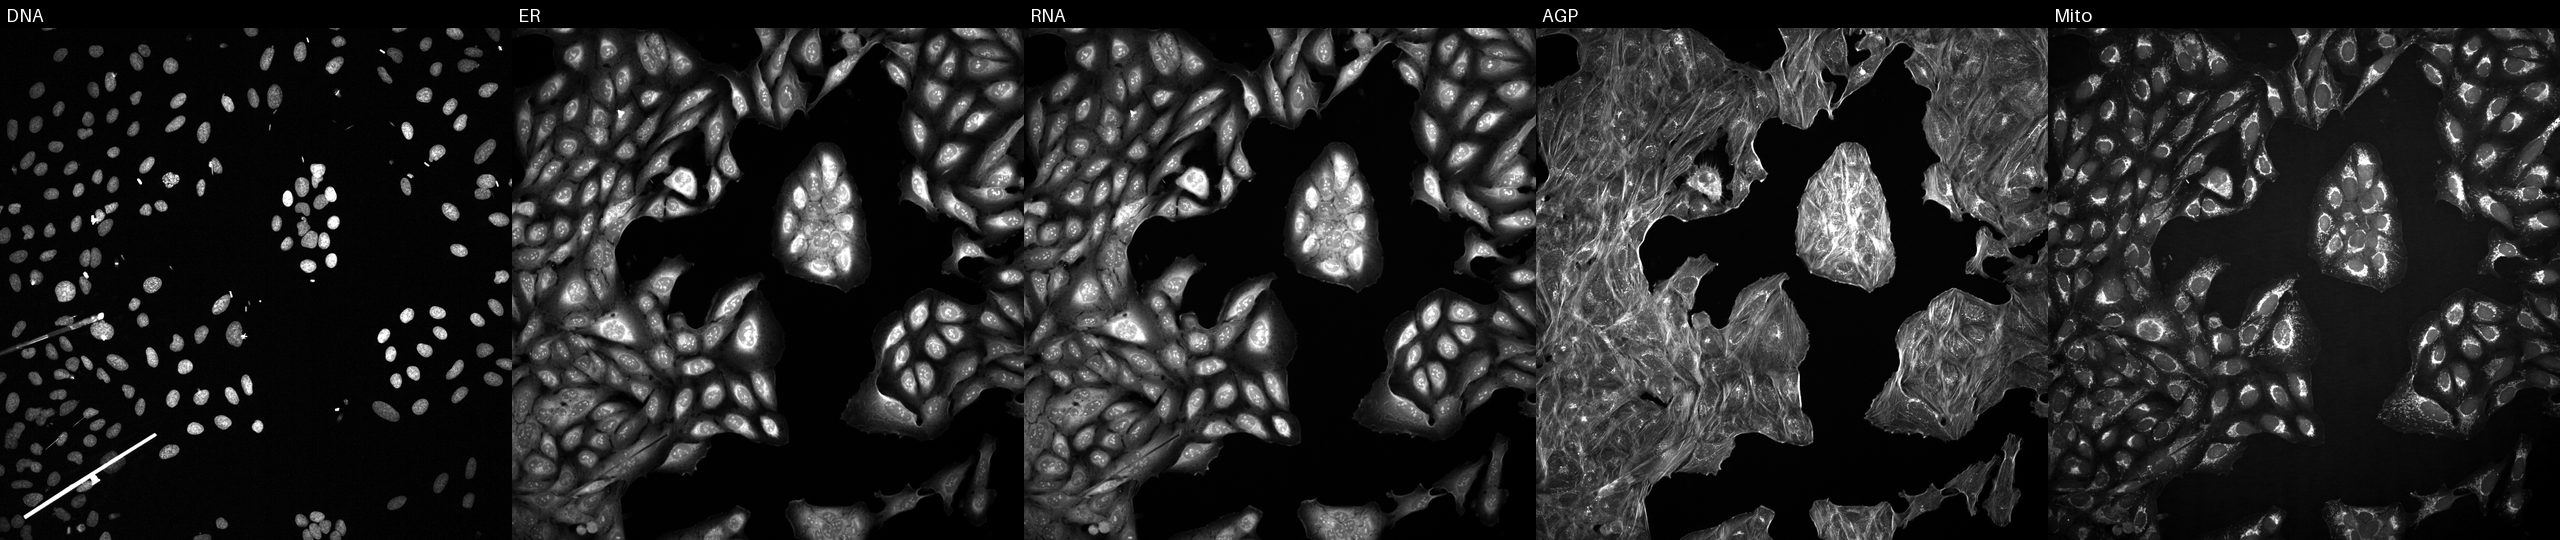
From left to right: DNA, ER, RNA, AGP, and Mito. U2OS osteosarcoma cells perturbed with a small-molecule compound [SMILES: CC(C)(C)c1cc2nc(C(F)(F)F)cc(SCCOC(=O)c3ccccc3)n2n1]. Cell Painting assay, JUMP-CP dataset.